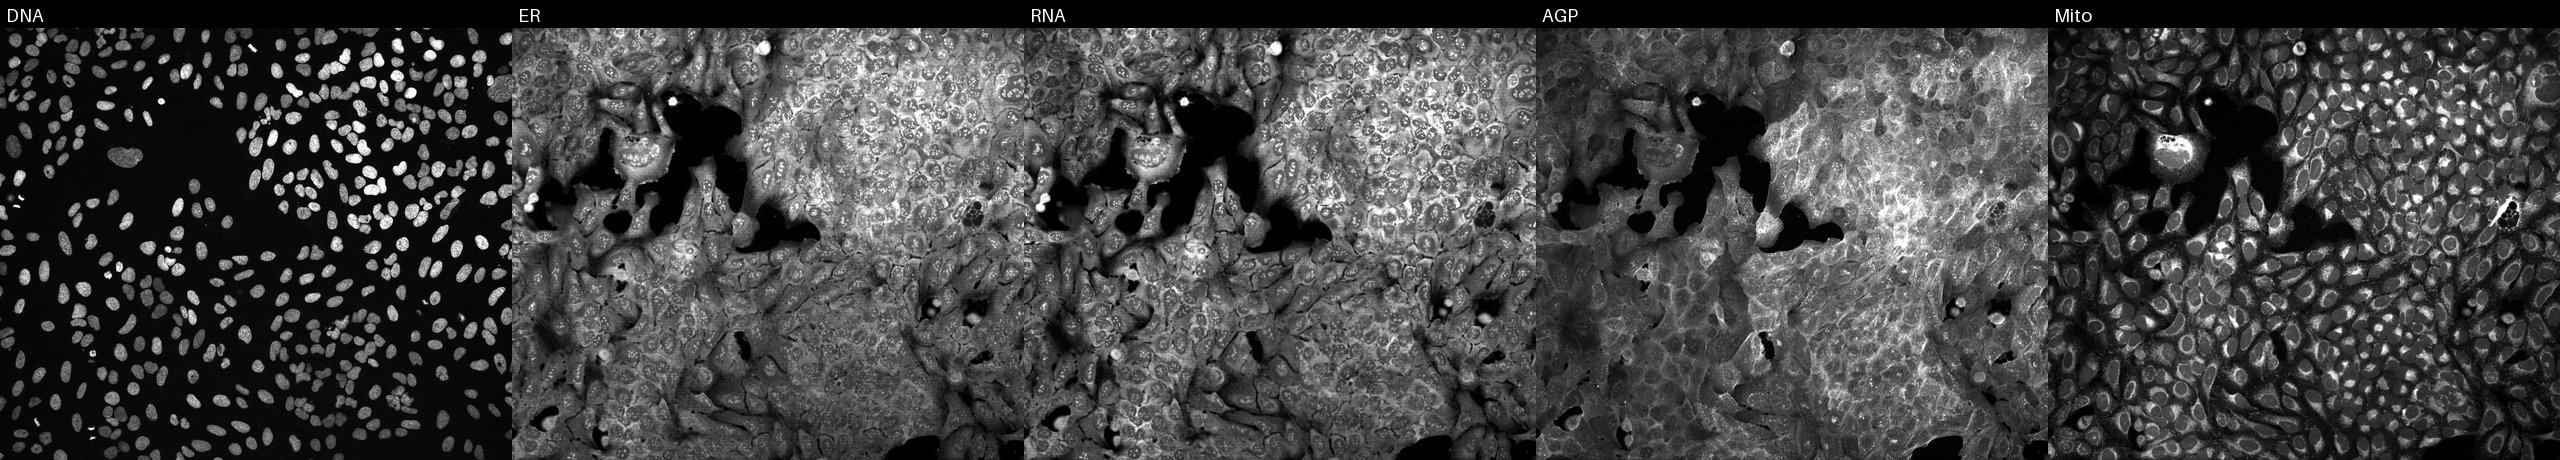
Panels show, left to right, DNA, ER, RNA, AGP, and Mito. U2OS osteosarcoma cells following CRISPR knockout of PIGK (JUMP id JCP2022_805144). Cell Painting assay, JUMP-CP dataset. Source 13, plate CP-CC9-R6-19, well N15.